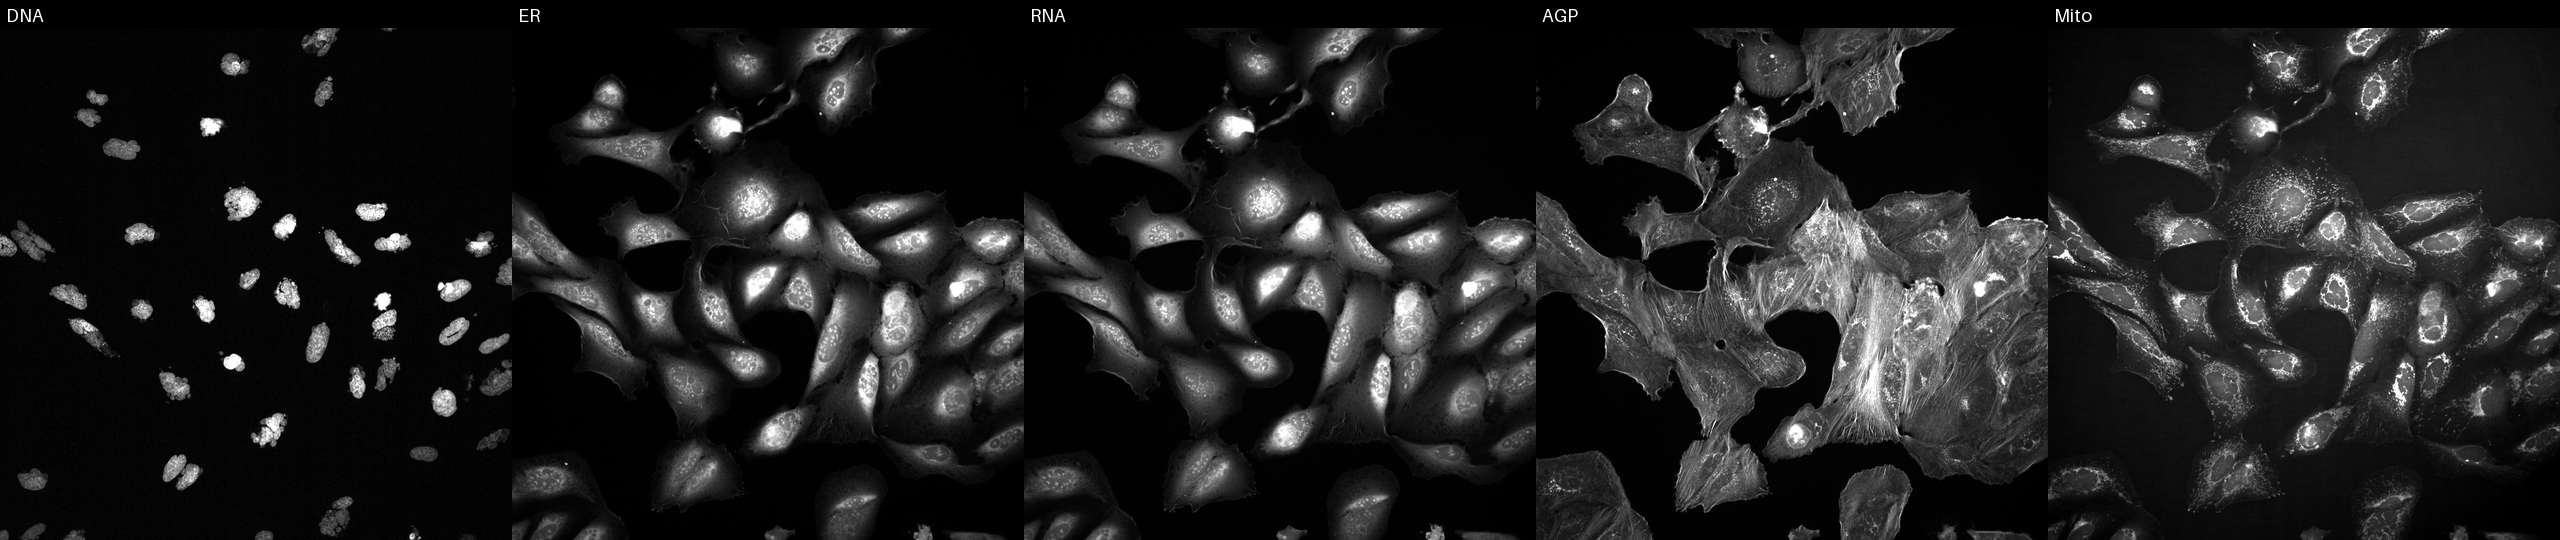
JUMP Cell Painting — COMPOUND plate. U2OS cells treated with AMG900 (positive-control compound) (JUMP id JCP2022_037716). Panels show, left to right, DNA (nuclei); ER (endoplasmic reticulum); RNA (nucleoli and cytoplasmic RNA); AGP (actin cytoskeleton, Golgi, and plasma membrane); Mito (mitochondria).